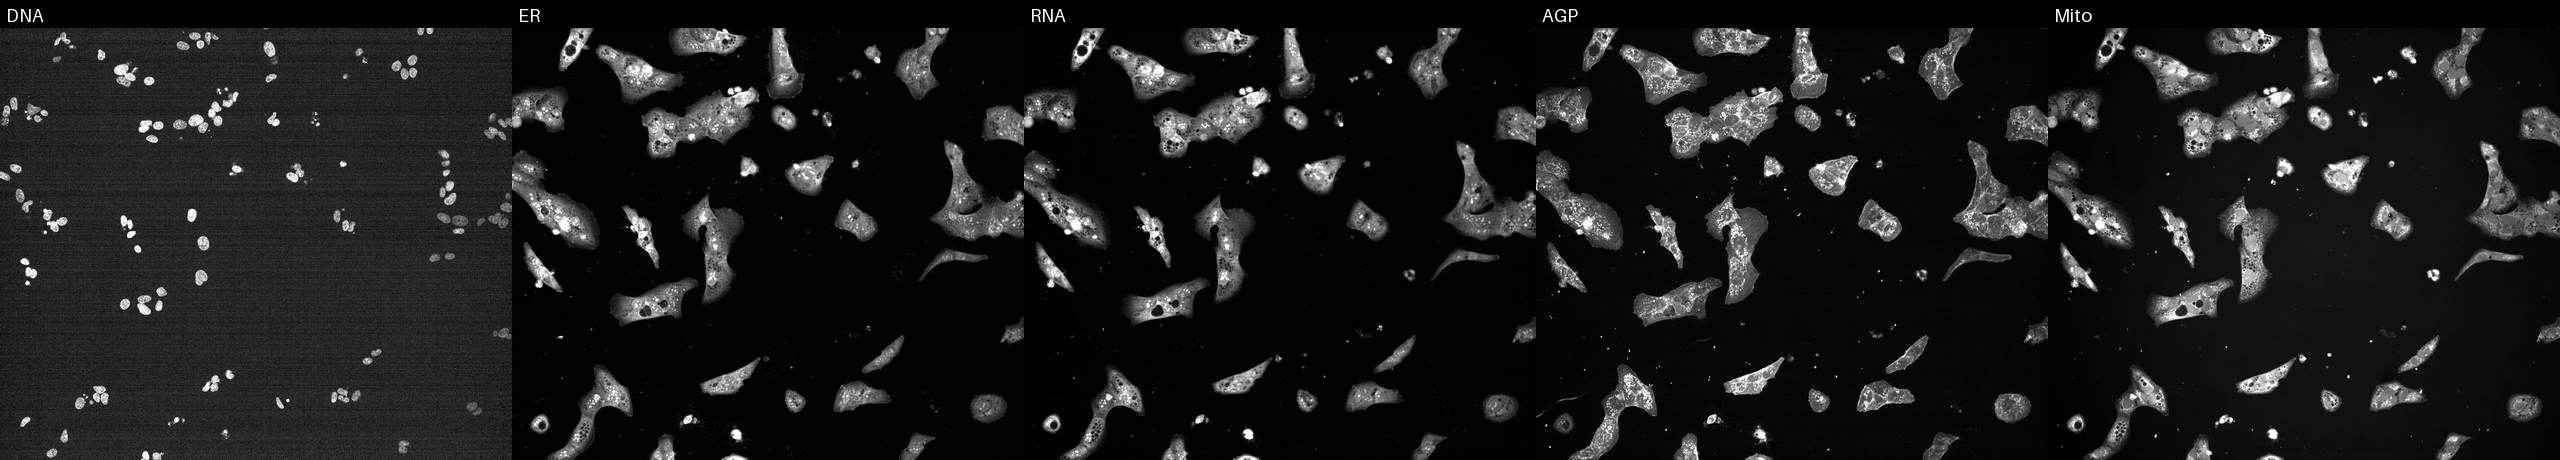
Five-channel Cell Painting image of U2OS cells treated with a small-molecule compound (InChIKey SCELLOWTHJGVIC-UHFFFAOYSA-N). Channels (left→right): Hoechst 33342, concanavalin A, SYTO 14, phalloidin and WGA, MitoTracker.